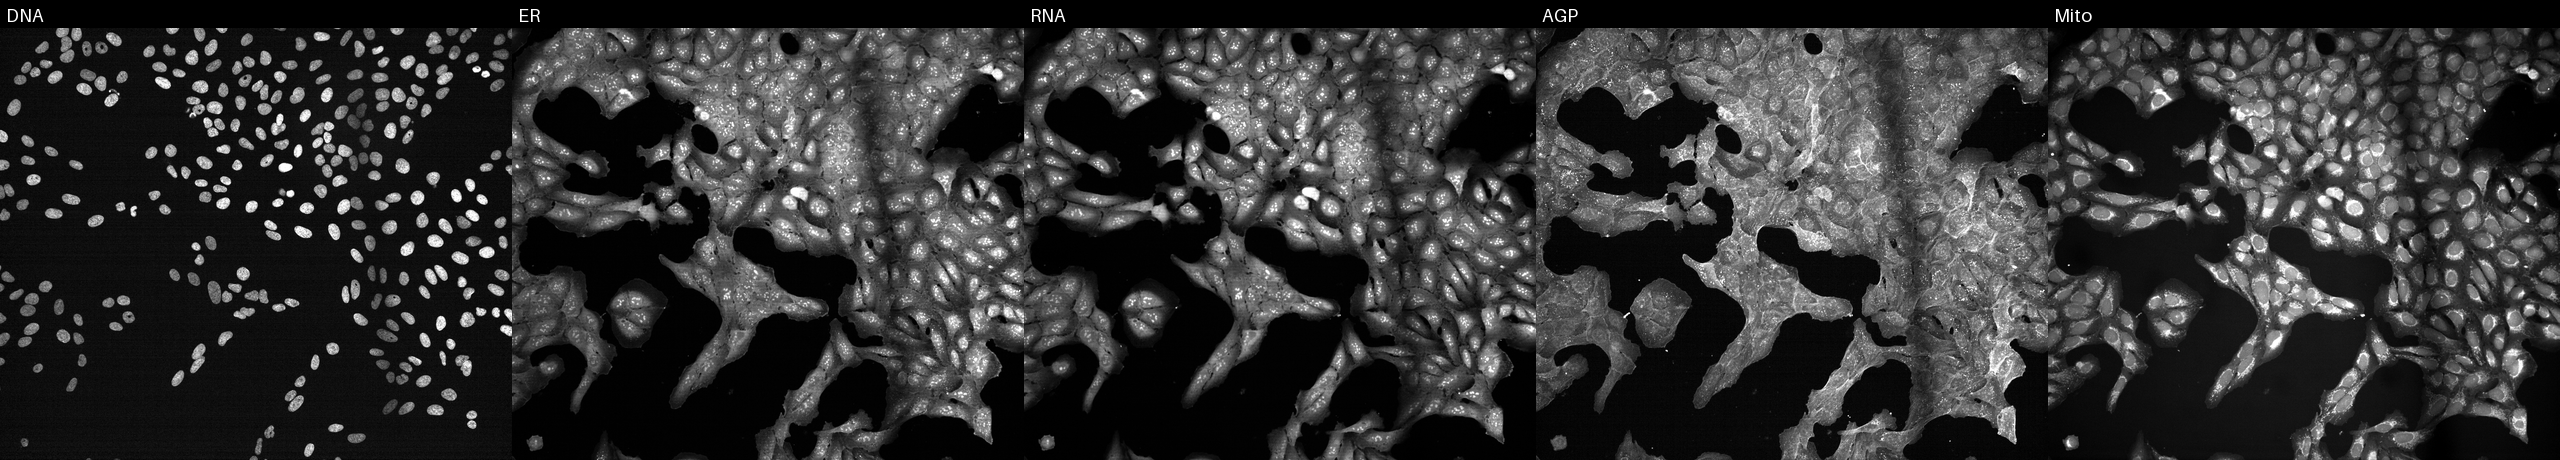
High-content fluorescence microscopy (Cell Painting). Cell line: U2OS. Perturbation: perturbed with a small-molecule compound (InChIKey ICDMLAQPOAVWNH-UHFFFAOYSA-N) (JUMP id JCP2022_034137). The five panels, left to right, show Hoechst 33342, concanavalin A, SYTO 14, phalloidin and WGA, MitoTracker.